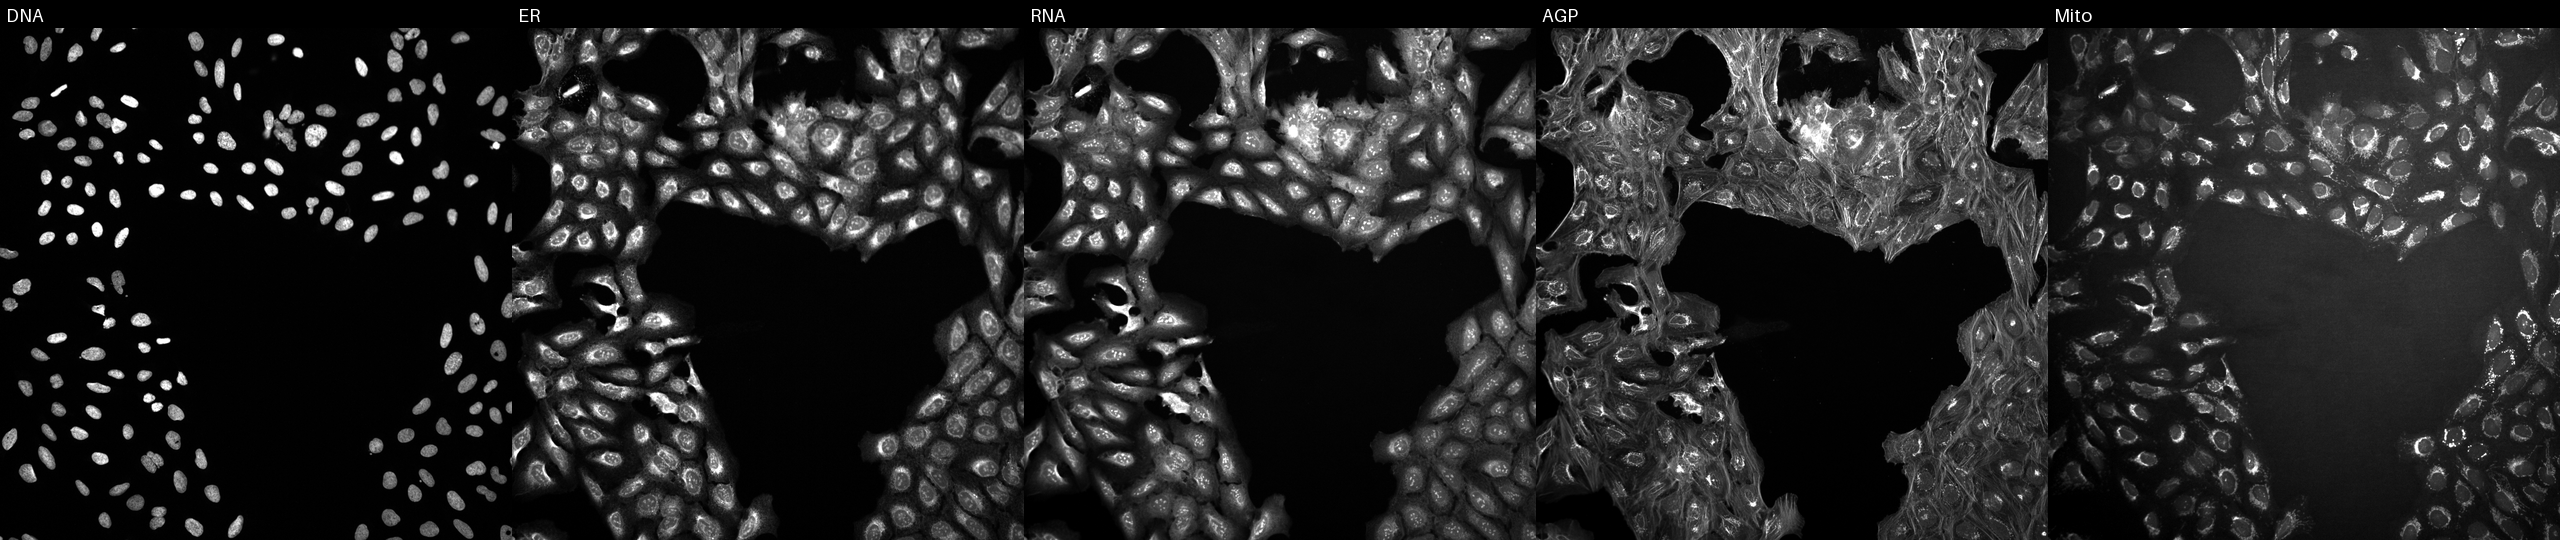
This image strip shows the five Cell Painting channels for a single field of U2OS cells in an empty control well (no perturbation) (JUMP id JCP2022_999999). From left to right: DNA, ER, RNA, AGP, and Mito. Source 10, plate Dest210531-152324, well F14.